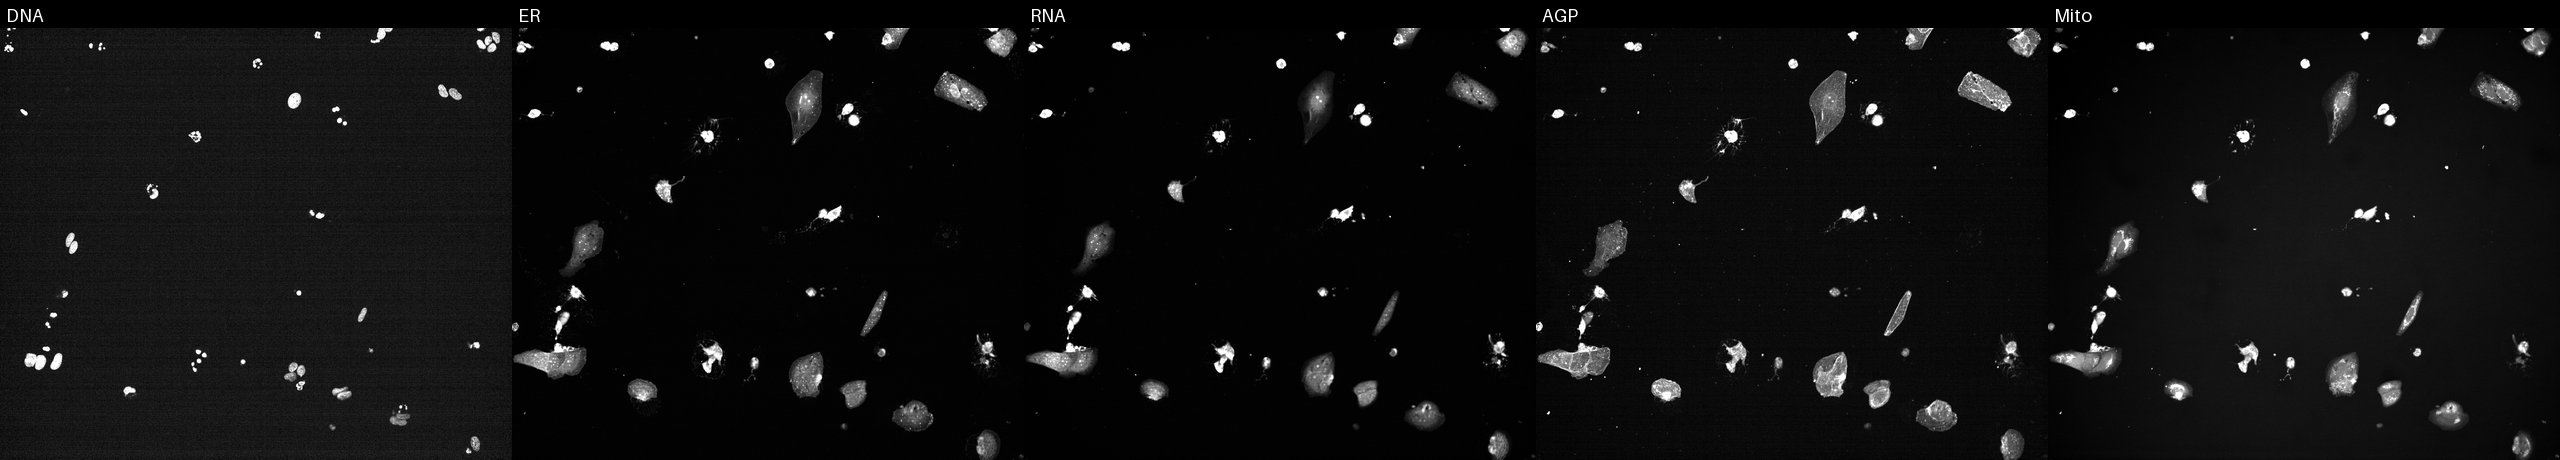
JUMP Cell Painting — TARGET2 plate. U2OS cells perturbed with a small-molecule compound (InChIKey WSMQUUGTQYPVPD-UHFFFAOYSA-N) (JUMP id JCP2022_100876). Channels (left→right): DNA (nuclei); ER (endoplasmic reticulum); RNA (nucleoli and cytoplasmic RNA); AGP (actin cytoskeleton, Golgi, and plasma membrane); Mito (mitochondria). Source 7, plate CP2-SC1-25, well O23.